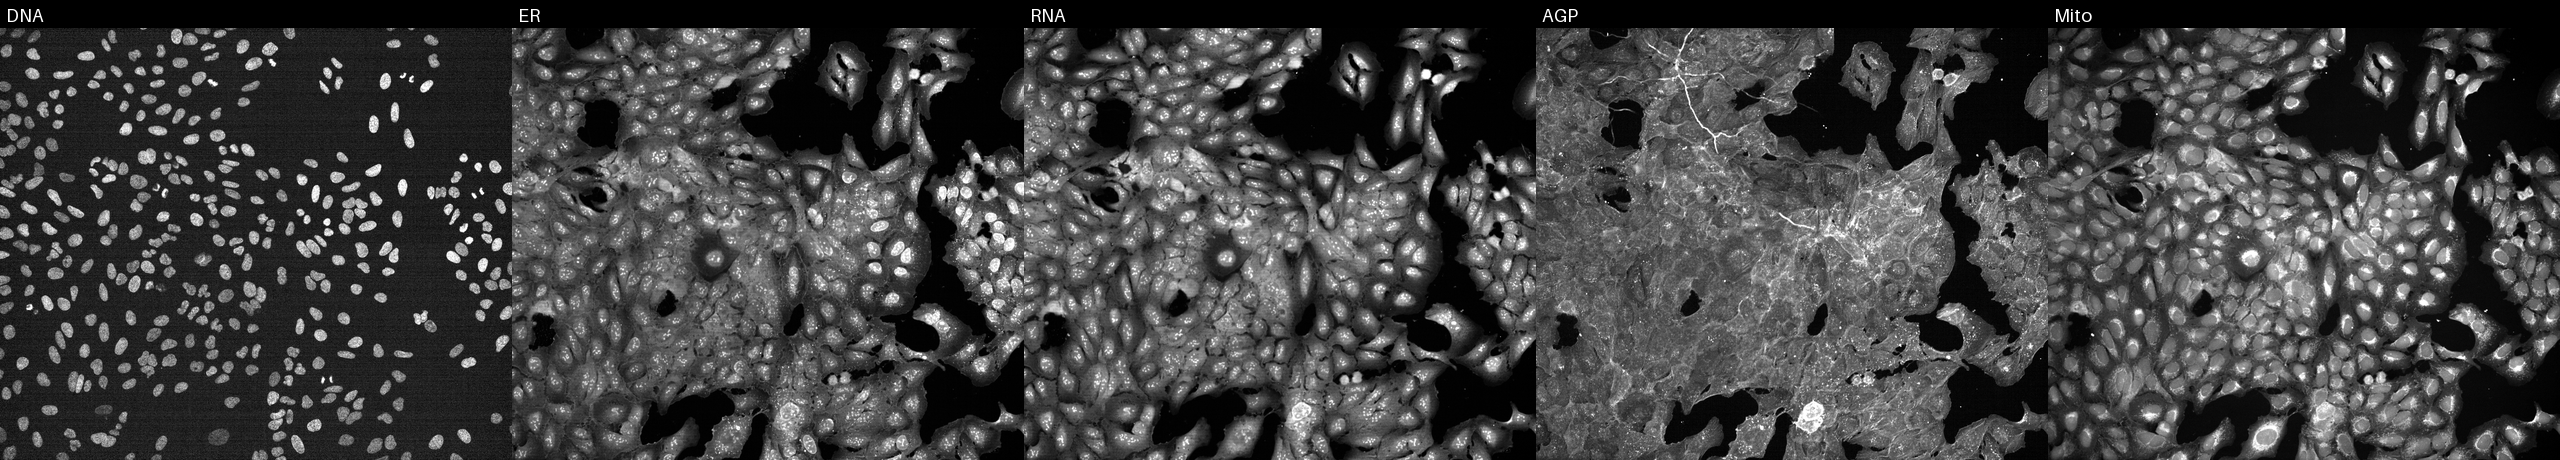
High-content fluorescence microscopy (Cell Painting). Cell line: U2OS. Perturbation: perturbed with a small-molecule compound (InChIKey GVJHHUAWPYXKBD-UHFFFAOYSA-N). The five panels, left to right, show DNA (nuclei); ER (endoplasmic reticulum); RNA (nucleoli and cytoplasmic RNA); AGP (actin cytoskeleton, Golgi, and plasma membrane); Mito (mitochondria). Source 7, plate CP1-SC1-25, well G09.